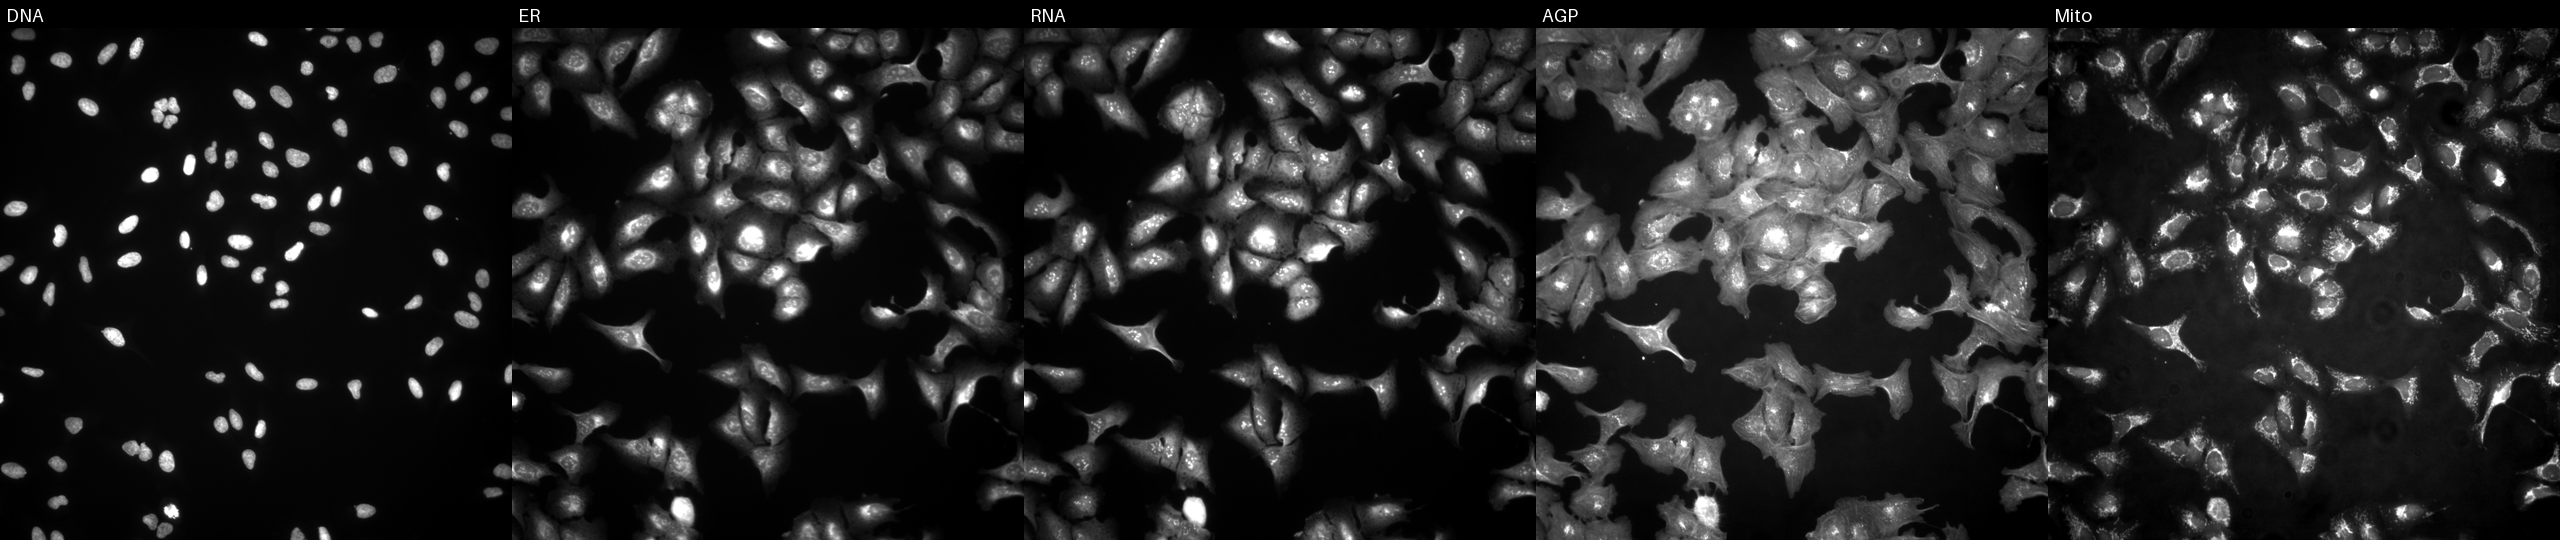
This image strip shows the five Cell Painting channels for a single field of U2OS cells transduced with an ORF construct for APOA2 (JUMP id JCP2022_900073). Panels show, left to right, Hoechst 33342, concanavalin A, SYTO 14, phalloidin and WGA, MitoTracker.